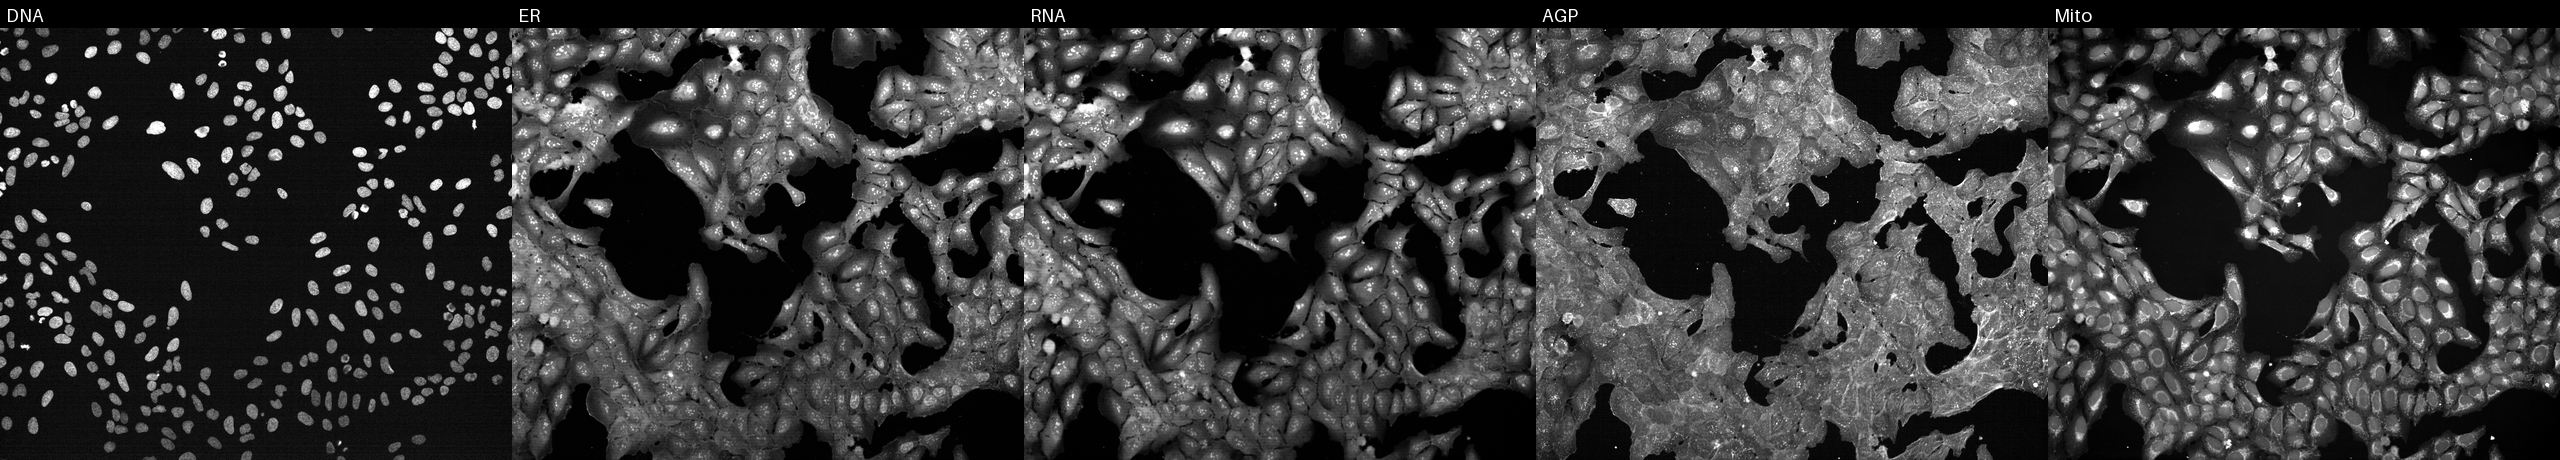
From left to right: Hoechst 33342, concanavalin A, SYTO 14, phalloidin and WGA, MitoTracker. U2OS osteosarcoma cells treated with DMSO vehicle only (negative control). Cell Painting assay, JUMP-CP dataset.